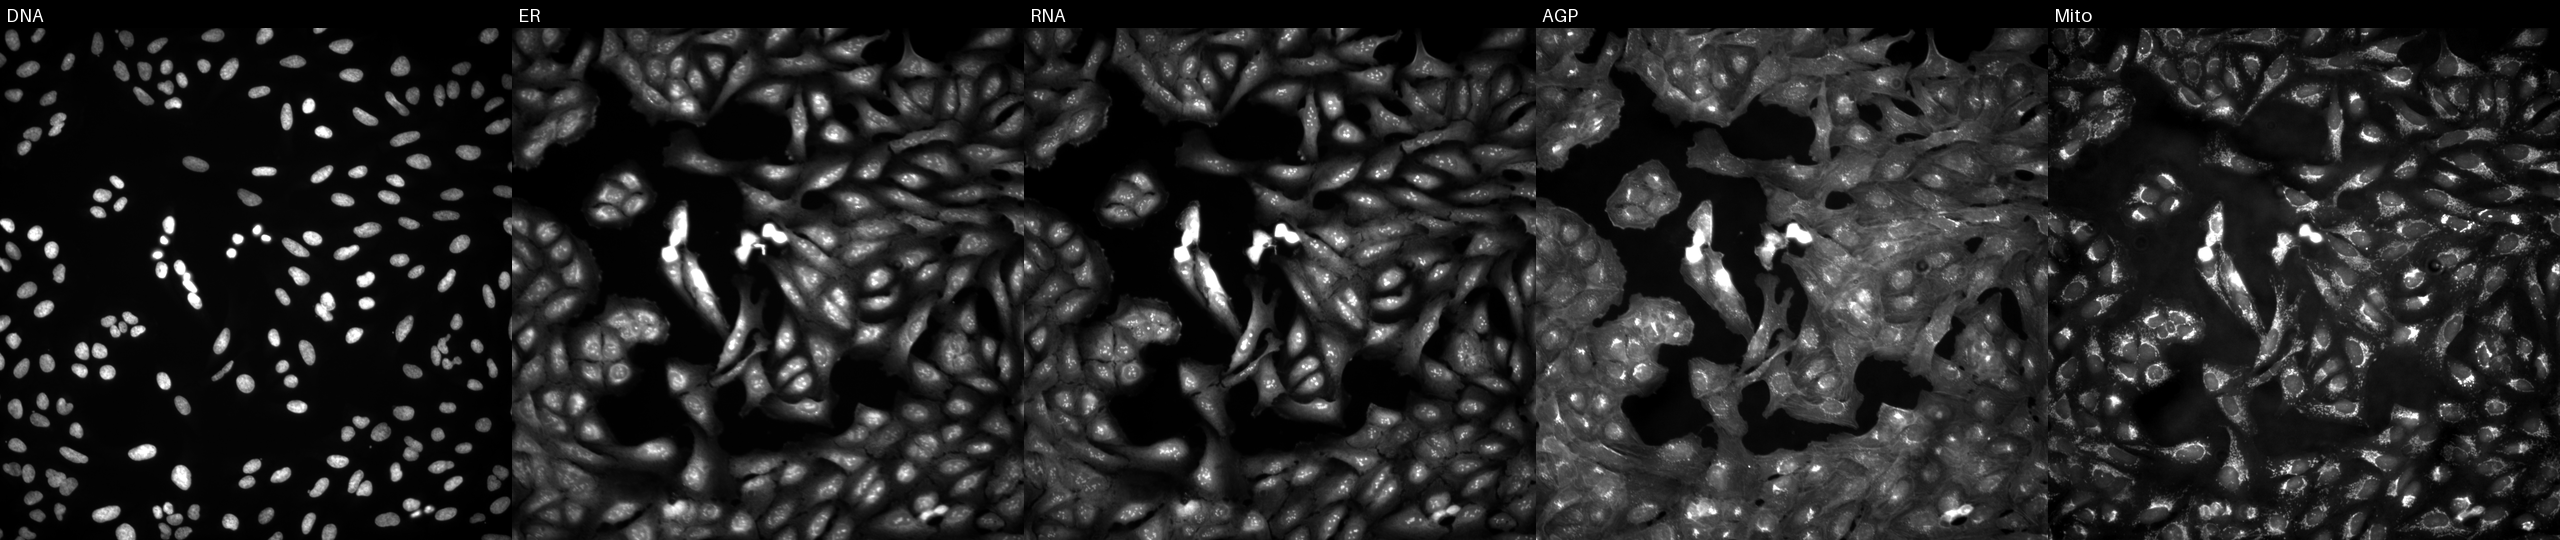
This image strip shows the five Cell Painting channels for a single field of U2OS cells untreated (empty-well control) (JUMP id JCP2022_999999). From left to right: Hoechst 33342, concanavalin A, SYTO 14, phalloidin and WGA, MitoTracker.